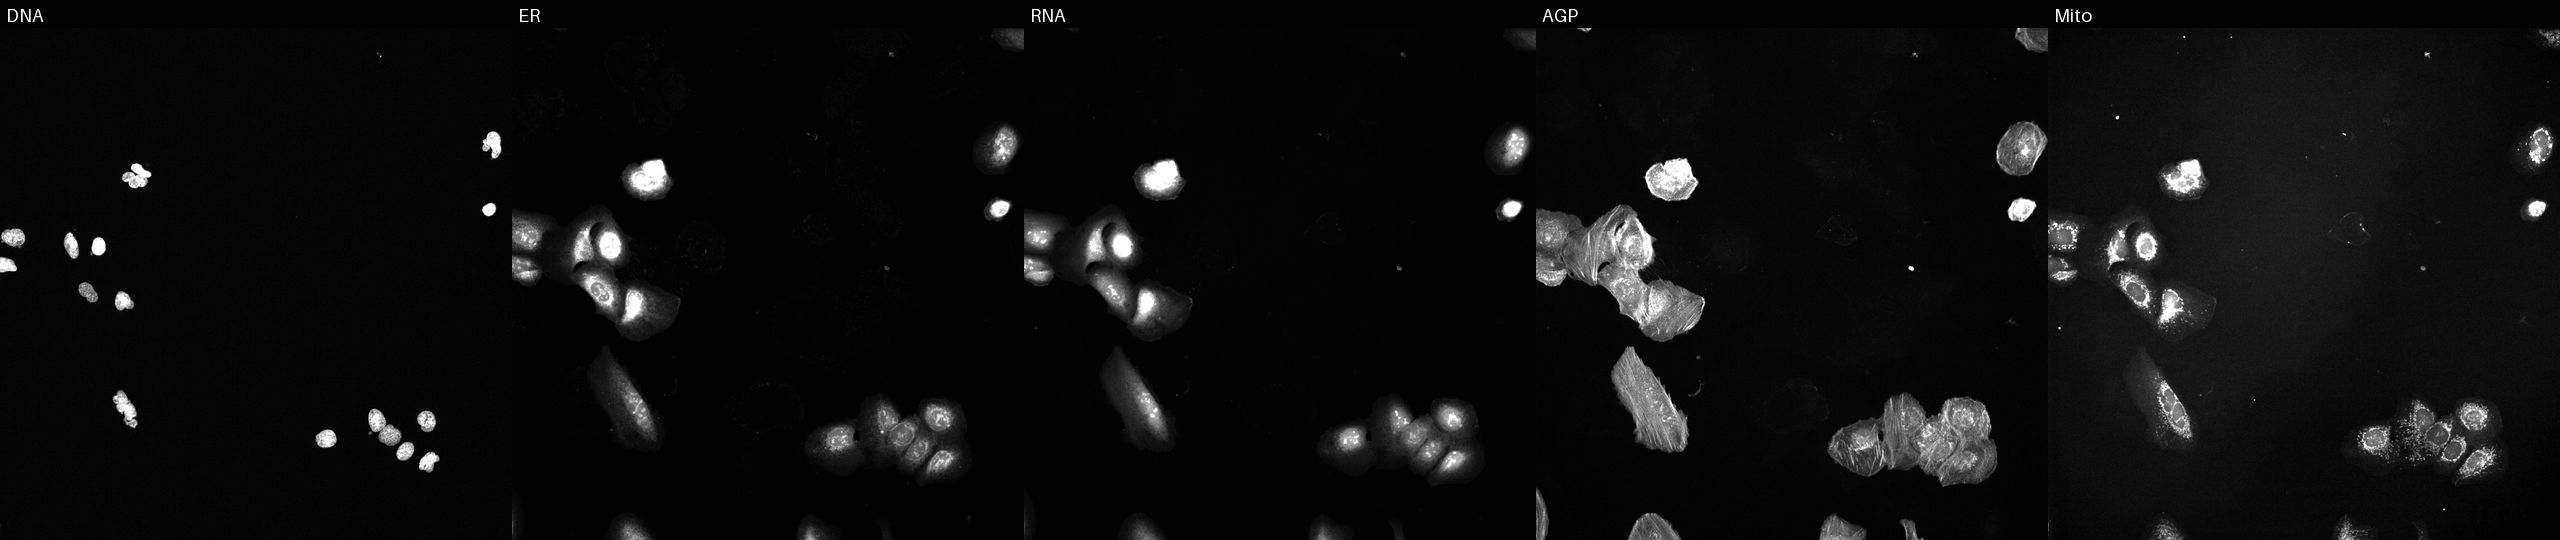
Panels show, left to right, Hoechst 33342, concanavalin A, SYTO 14, phalloidin and WGA, MitoTracker. U2OS osteosarcoma cells treated with a small-molecule compound (InChIKey LFSZKTNMKIHRQD-UHFFFAOYSA-N). Cell Painting assay, JUMP-CP dataset. Source 6, plate 110000293082, well B05.